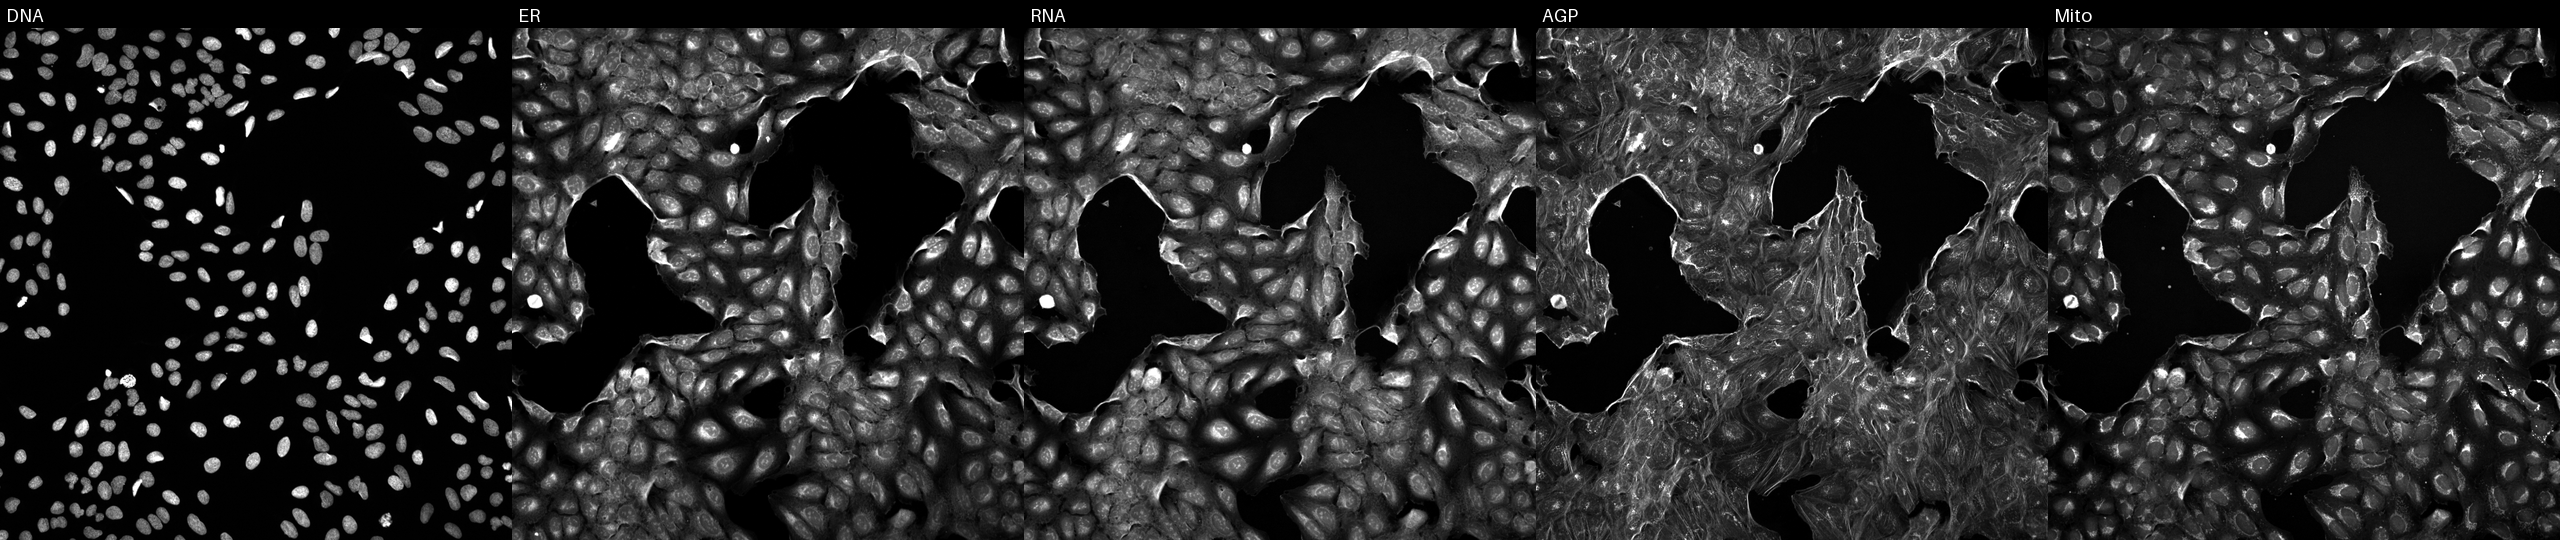
Five-channel Cell Painting image of U2OS cells exposed to DMSO alone as a negative control (JUMP id JCP2022_033924). Channels (left→right): DNA (nuclei); ER (endoplasmic reticulum); RNA (nucleoli and cytoplasmic RNA); AGP (actin cytoskeleton, Golgi, and plasma membrane); Mito (mitochondria). Source 5, plate ACPJUM051, well N07.